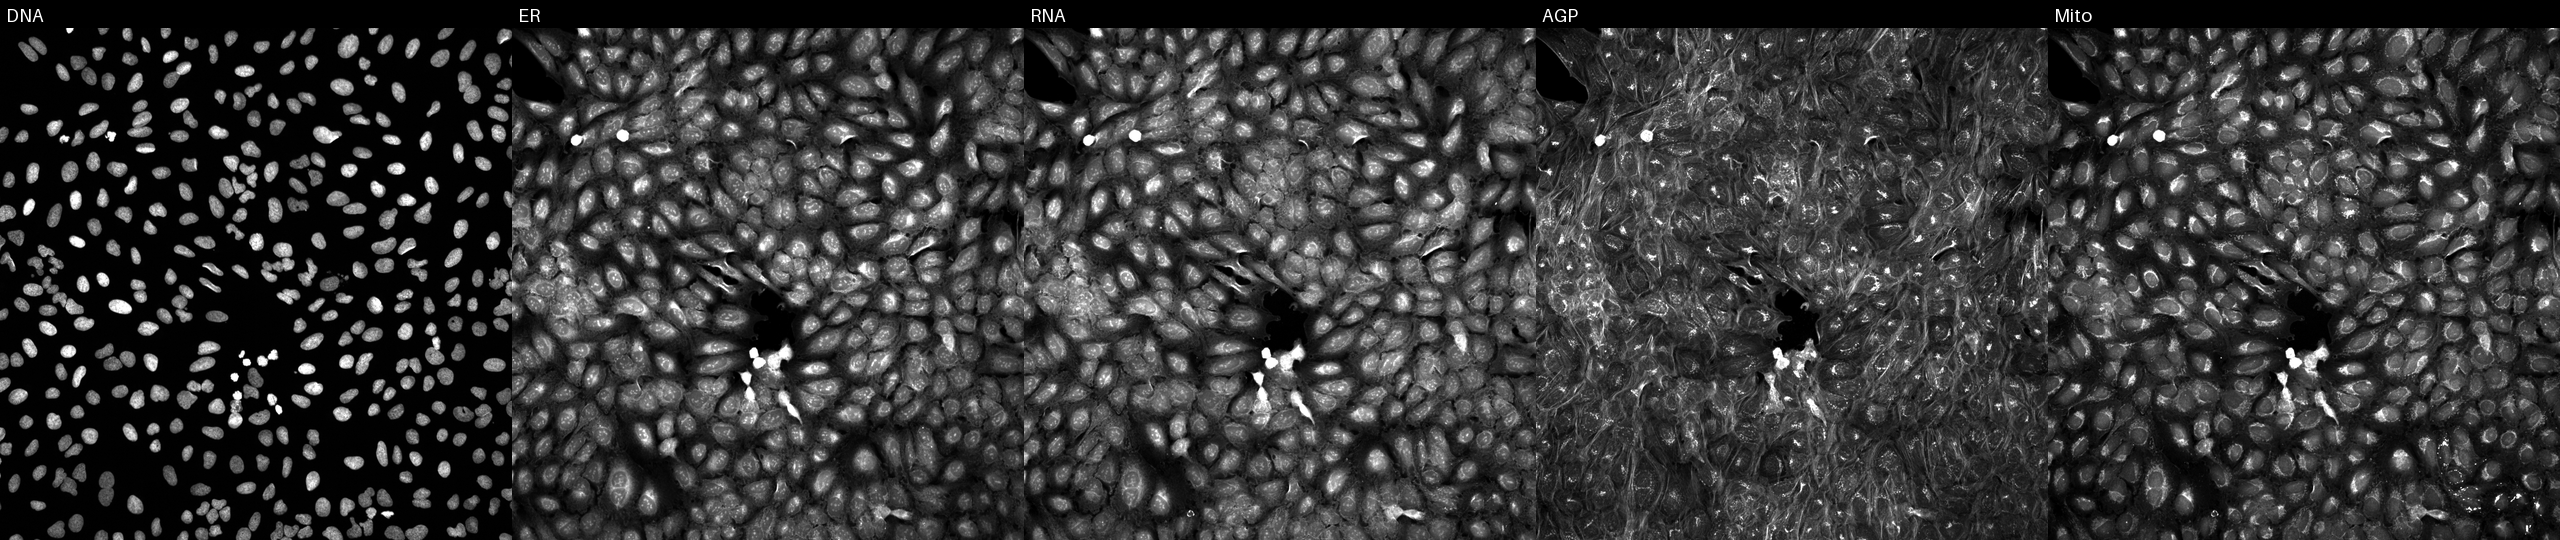
JUMP Cell Painting — COMPOUND plate. U2OS cells treated with a small-molecule compound (JUMP id JCP2022_034830). The five panels, left to right, show DNA (nuclei); ER (endoplasmic reticulum); RNA (nucleoli and cytoplasmic RNA); AGP (actin cytoskeleton, Golgi, and plasma membrane); Mito (mitochondria).